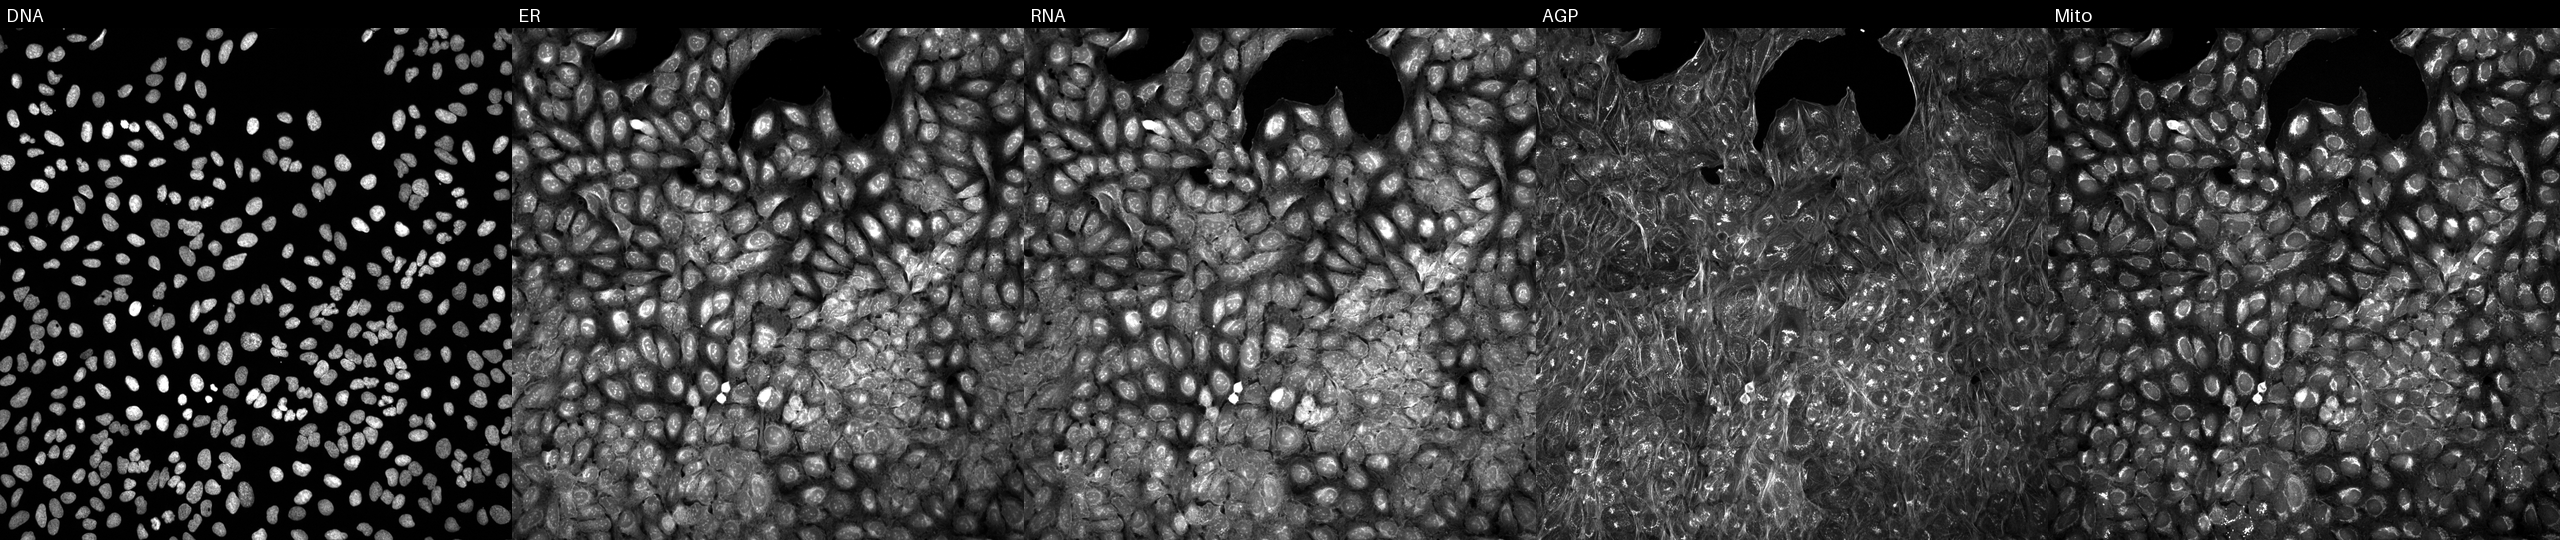
This image strip shows the five Cell Painting channels for a single field of U2OS cells exposed to the positive-control compound quinidine (JUMP id JCP2022_050797). Panels show, left to right, Hoechst 33342, concanavalin A, SYTO 14, phalloidin and WGA, MitoTracker. Source 5, plate APTJUM105, well C24.